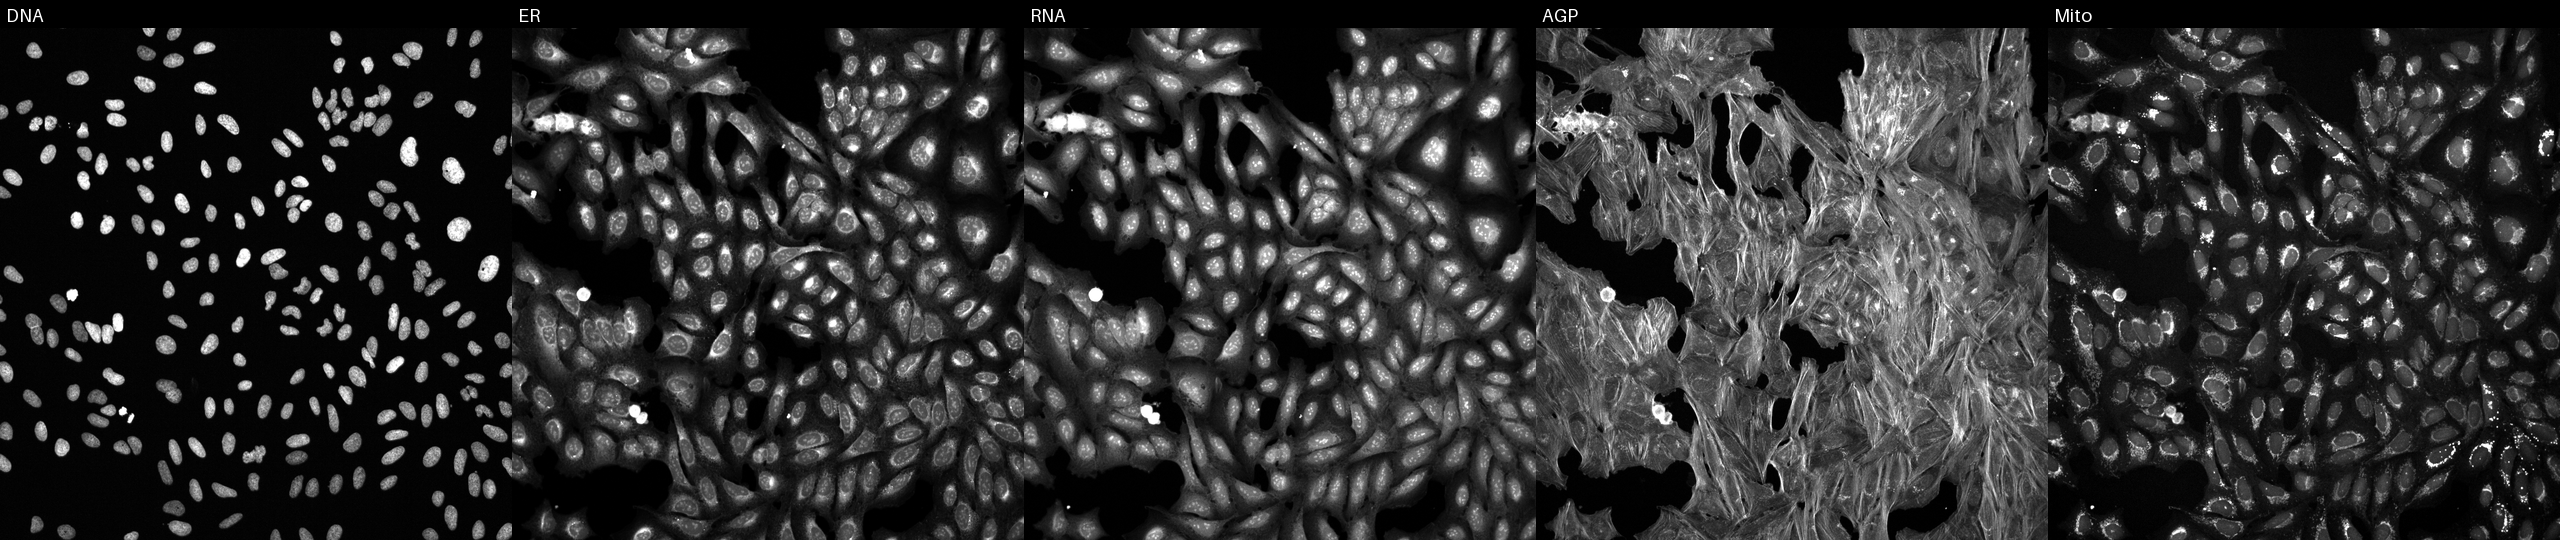
This image strip shows the five Cell Painting channels for a single field of U2OS cells treated with a small-molecule compound (InChIKey OSYOIMYNURVUTE-UHFFFAOYSA-N) [SMILES: Cc1oc2[nH]cnc(=NCc3ccccc3)c2c1C]. The five panels, left to right, show DNA (nuclei); ER (endoplasmic reticulum); RNA (nucleoli and cytoplasmic RNA); AGP (actin cytoskeleton, Golgi, and plasma membrane); Mito (mitochondria). Source 6, plate 110000293083, well I06.